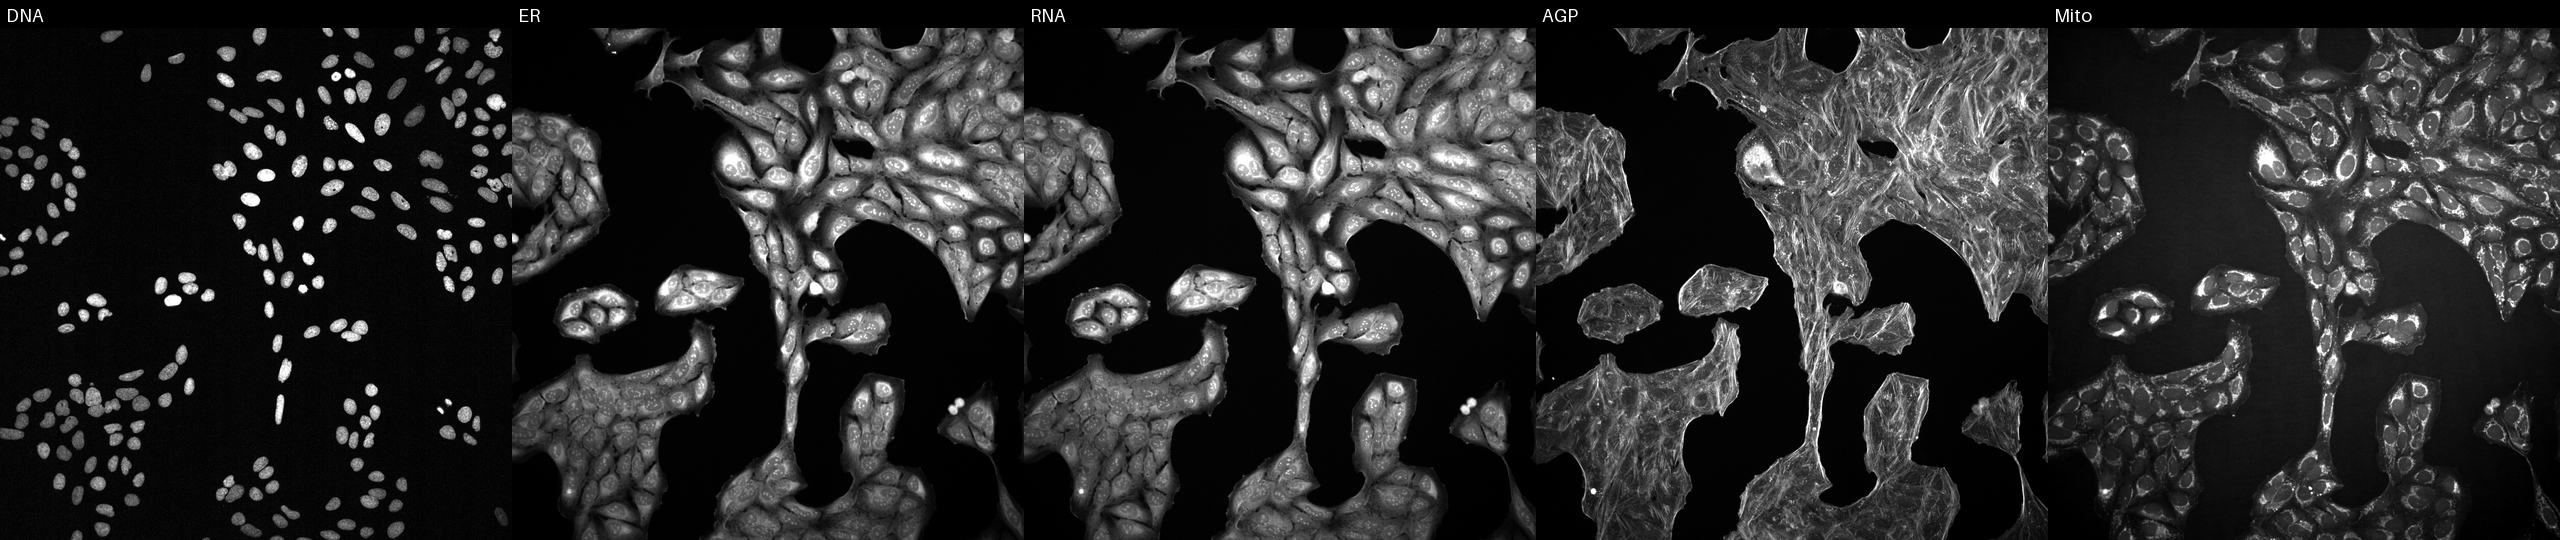
This image strip shows the five Cell Painting channels for a single field of U2OS cells exposed to a small-molecule compound (InChIKey HNJBGZILIPINTO-UHFFFAOYSA-N) [SMILES: CC(=O)Nc1ccc(N=c2[nH]cc([N+](=O)[O-])c(=Nc3ccc(NC(C)=O)cc3)[nH]2)cc1]. Channels (left→right): DNA (nuclei); ER (endoplasmic reticulum); RNA (nucleoli and cytoplasmic RNA); AGP (actin cytoskeleton, Golgi, and plasma membrane); Mito (mitochondria). Source 2, plate 1053601756, well O03.